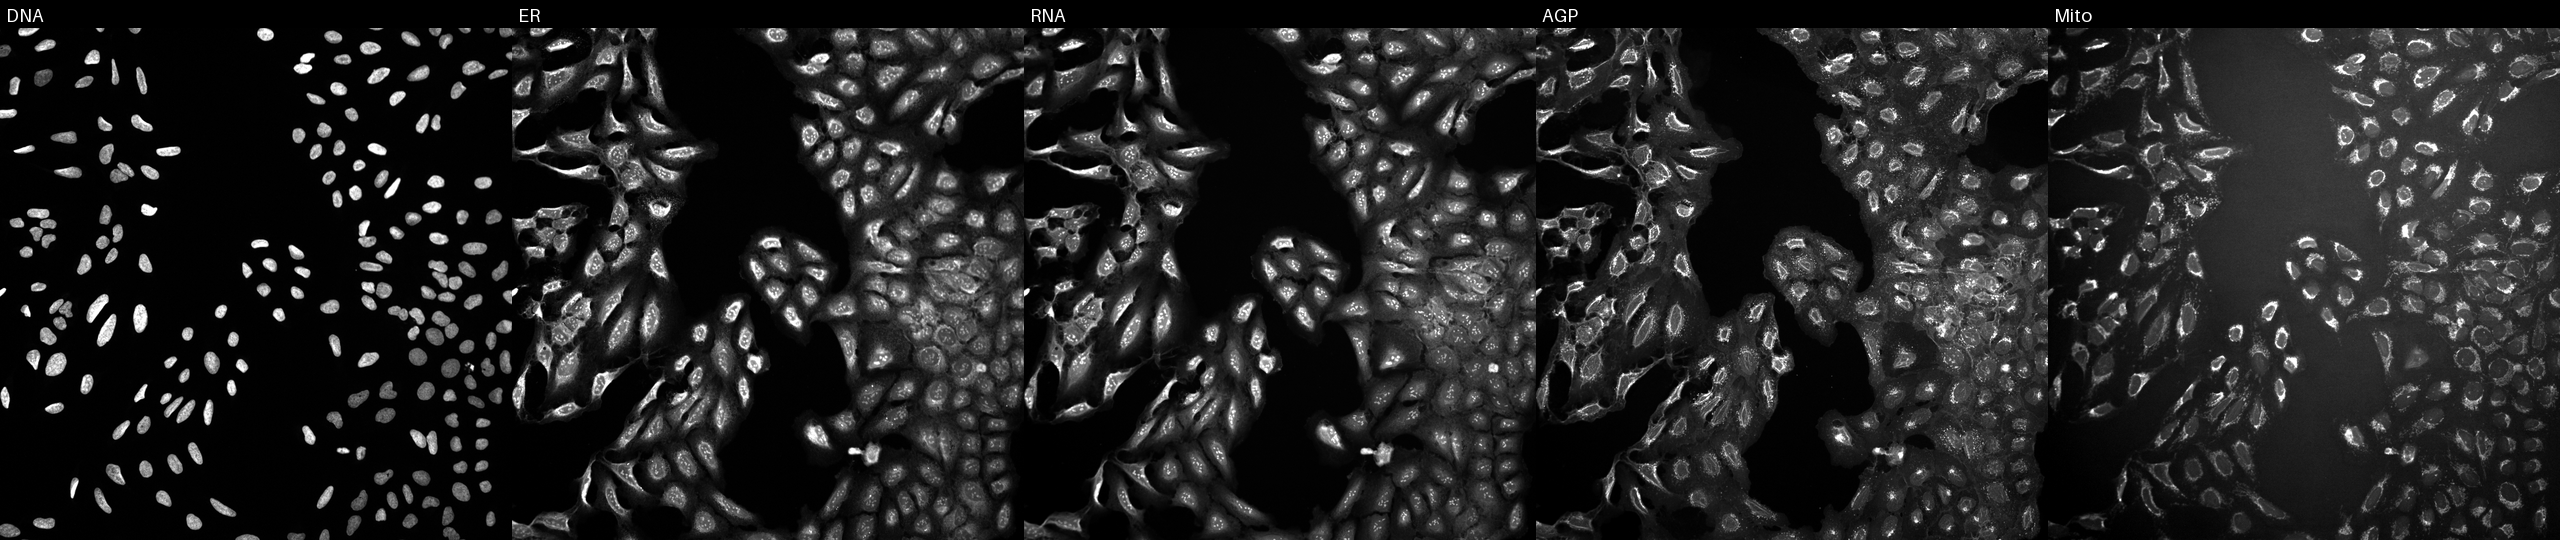
U2OS cells, Cell Painting assay, treated with a small-molecule compound [SMILES: NCC(=O)Nc1ccc(-n2nc(C(F)(F)F)cc2-c2ccc3c(ccc4ccccc43)c2)cc1]. Panels show, left to right, Hoechst 33342, concanavalin A, SYTO 14, phalloidin and WGA, MitoTracker. Each panel is percentile-stretched 16-bit fluorescence.